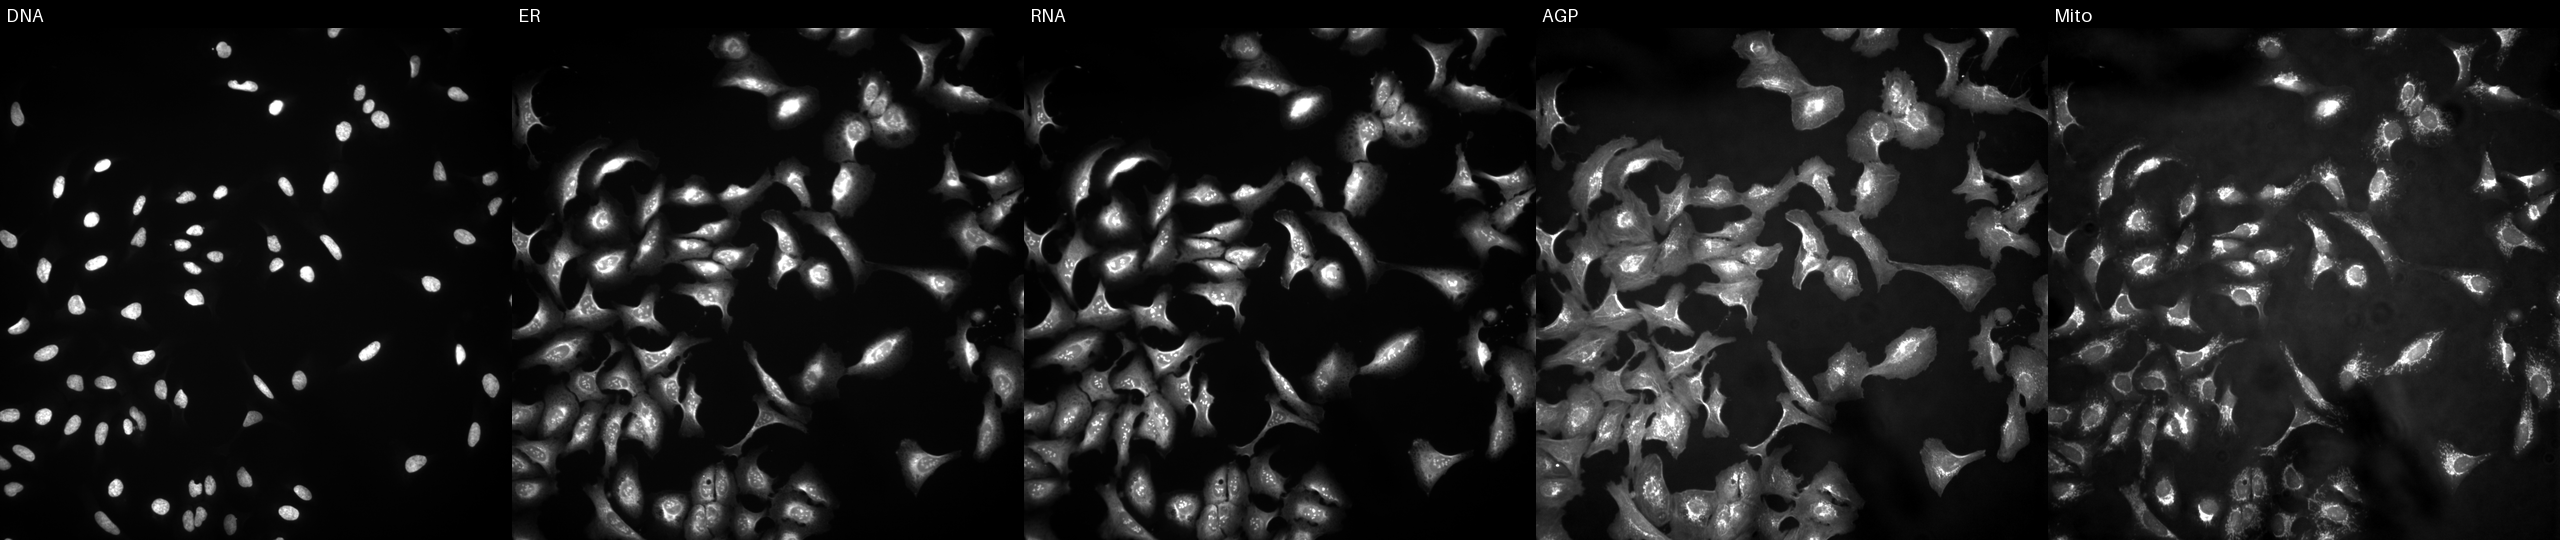
This image strip shows the five Cell Painting channels for a single field of U2OS cells transduced with an ORF construct for APCS (JUMP id JCP2022_905448). From left to right: DNA, ER, RNA, AGP, and Mito.